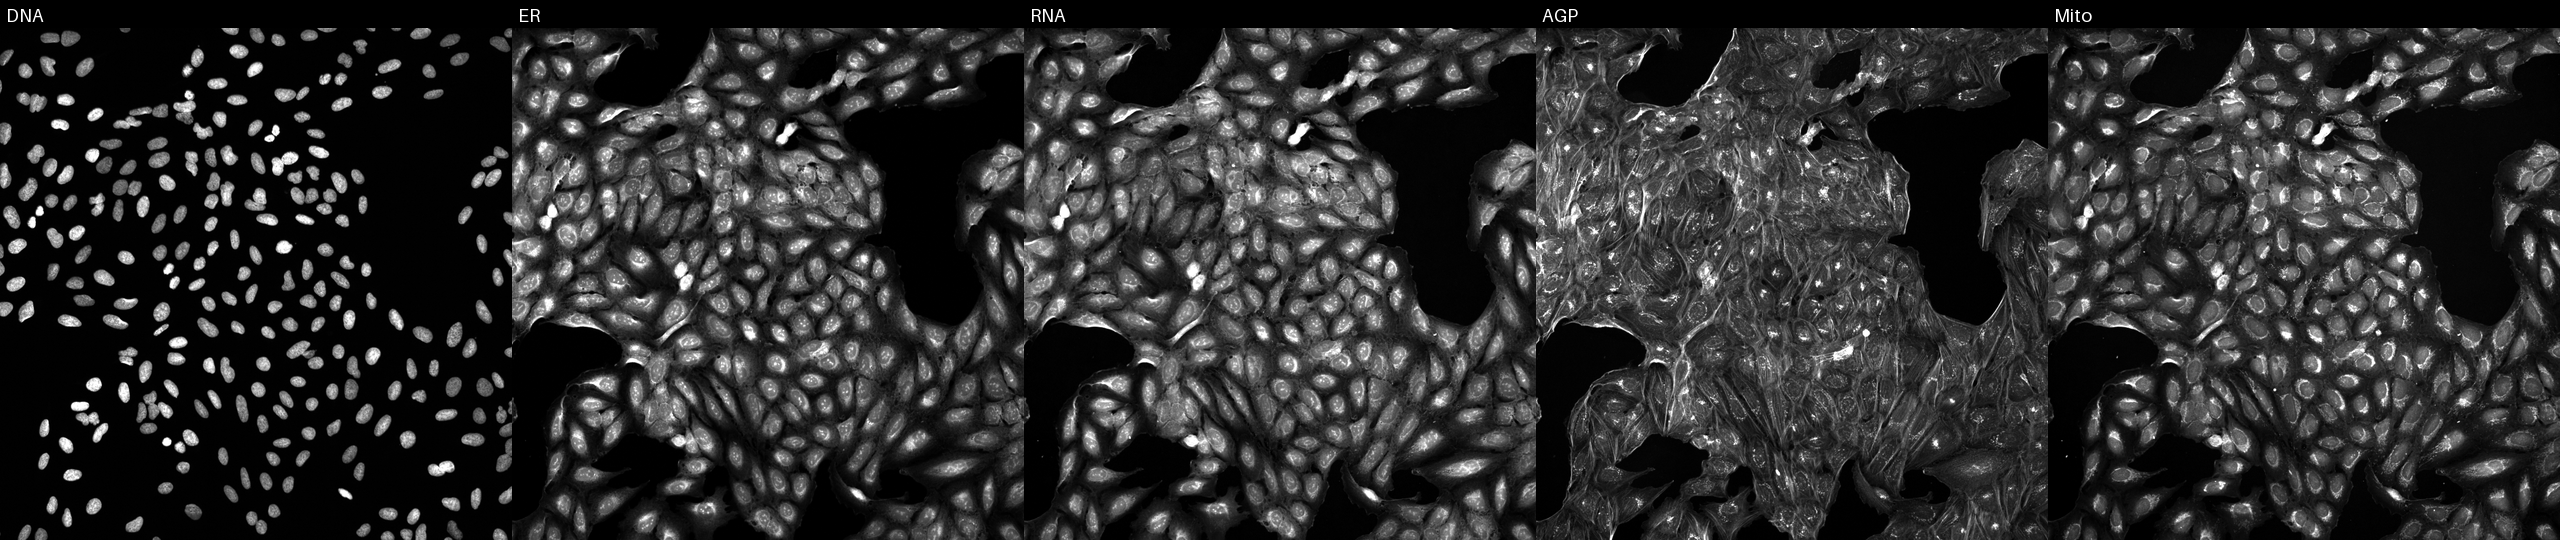
U2OS cells, Cell Painting assay, exposed to a small-molecule compound. Channels (left→right): DNA (nuclei); ER (endoplasmic reticulum); RNA (nucleoli and cytoplasmic RNA); AGP (actin cytoskeleton, Golgi, and plasma membrane); Mito (mitochondria). Each panel is percentile-stretched 16-bit fluorescence.